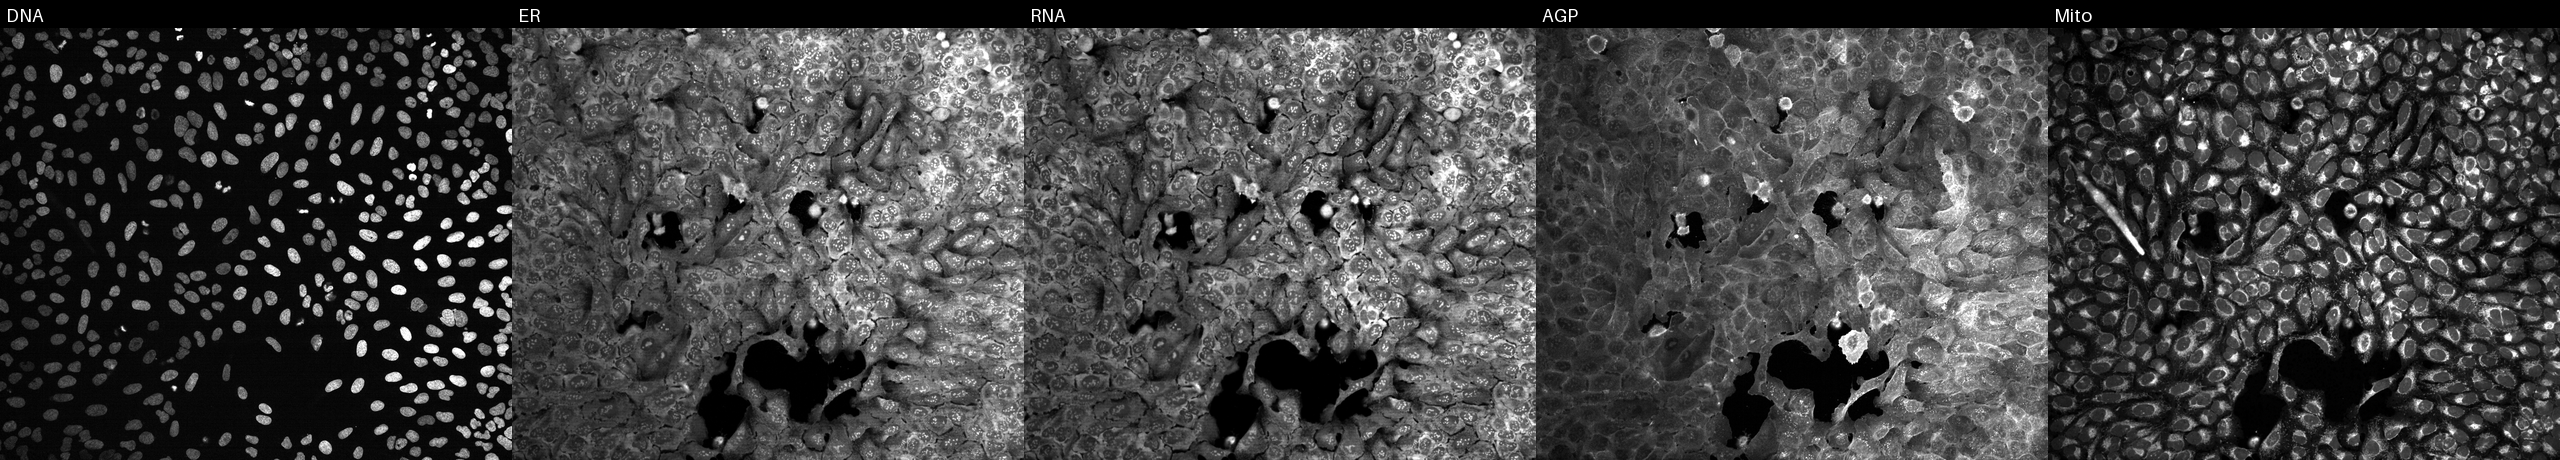
Channels (left→right): Hoechst 33342, concanavalin A, SYTO 14, phalloidin and WGA, MitoTracker. U2OS osteosarcoma cells with no CRISPR guide (negative control). Cell Painting assay, JUMP-CP dataset.